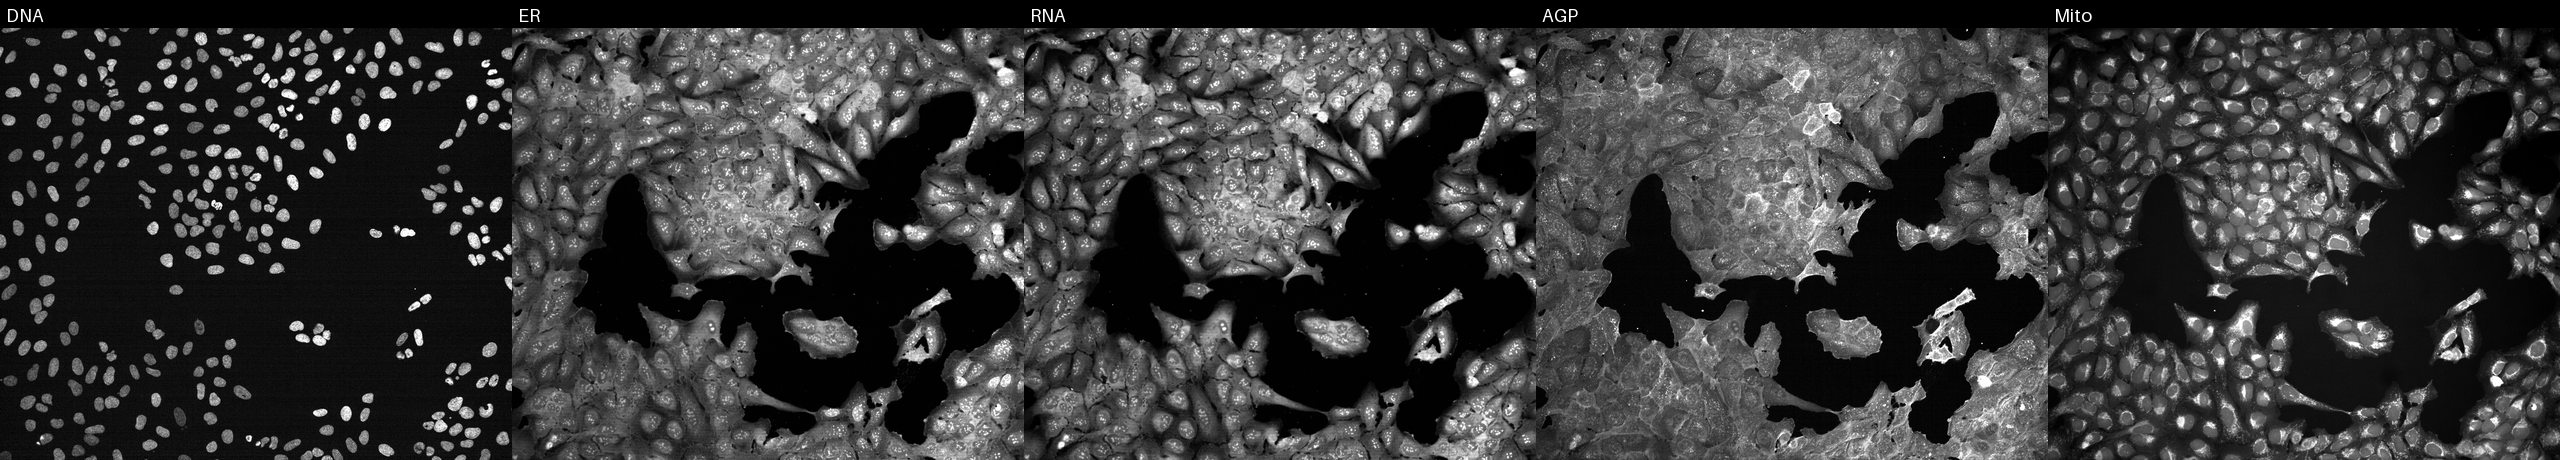
U2OS cells, Cell Painting assay, treated with DMSO vehicle only (negative control). From left to right: DNA (nuclei); ER (endoplasmic reticulum); RNA (nucleoli and cytoplasmic RNA); AGP (actin cytoskeleton, Golgi, and plasma membrane); Mito (mitochondria). Each panel is percentile-stretched 16-bit fluorescence. Source 7, plate CP3-SC1-25, well G04.